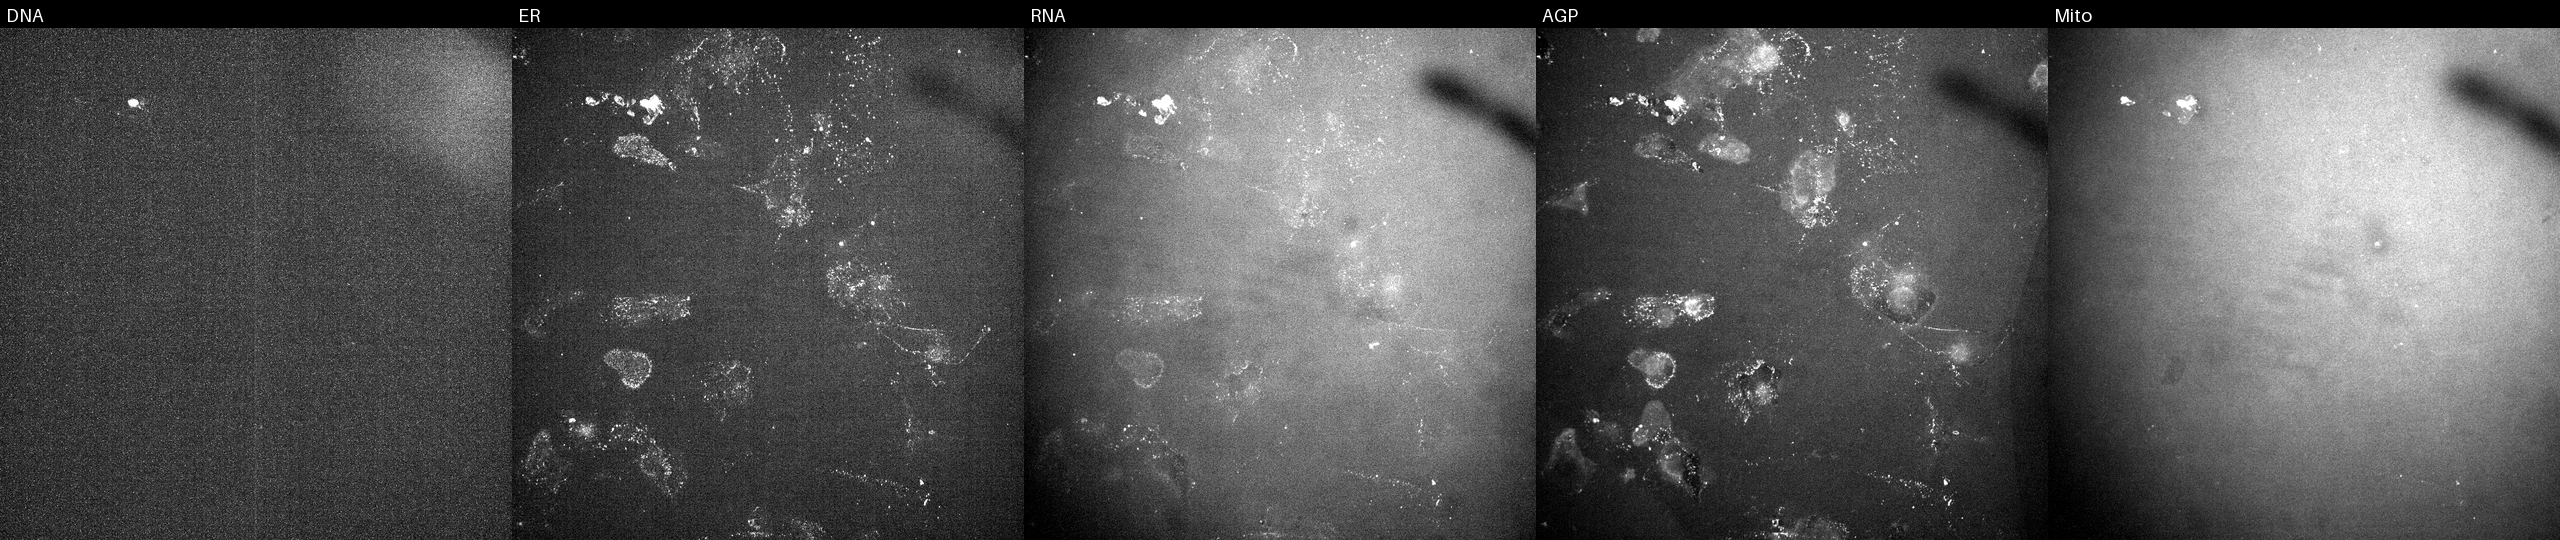
U2OS cells, Cell Painting assay, treated with a small-molecule compound (InChIKey LSFLAQVDISHMNB-UHFFFAOYSA-N) (JUMP id JCP2022_051415). Panels show, left to right, Hoechst 33342, concanavalin A, SYTO 14, phalloidin and WGA, MitoTracker. Each panel is percentile-stretched 16-bit fluorescence.